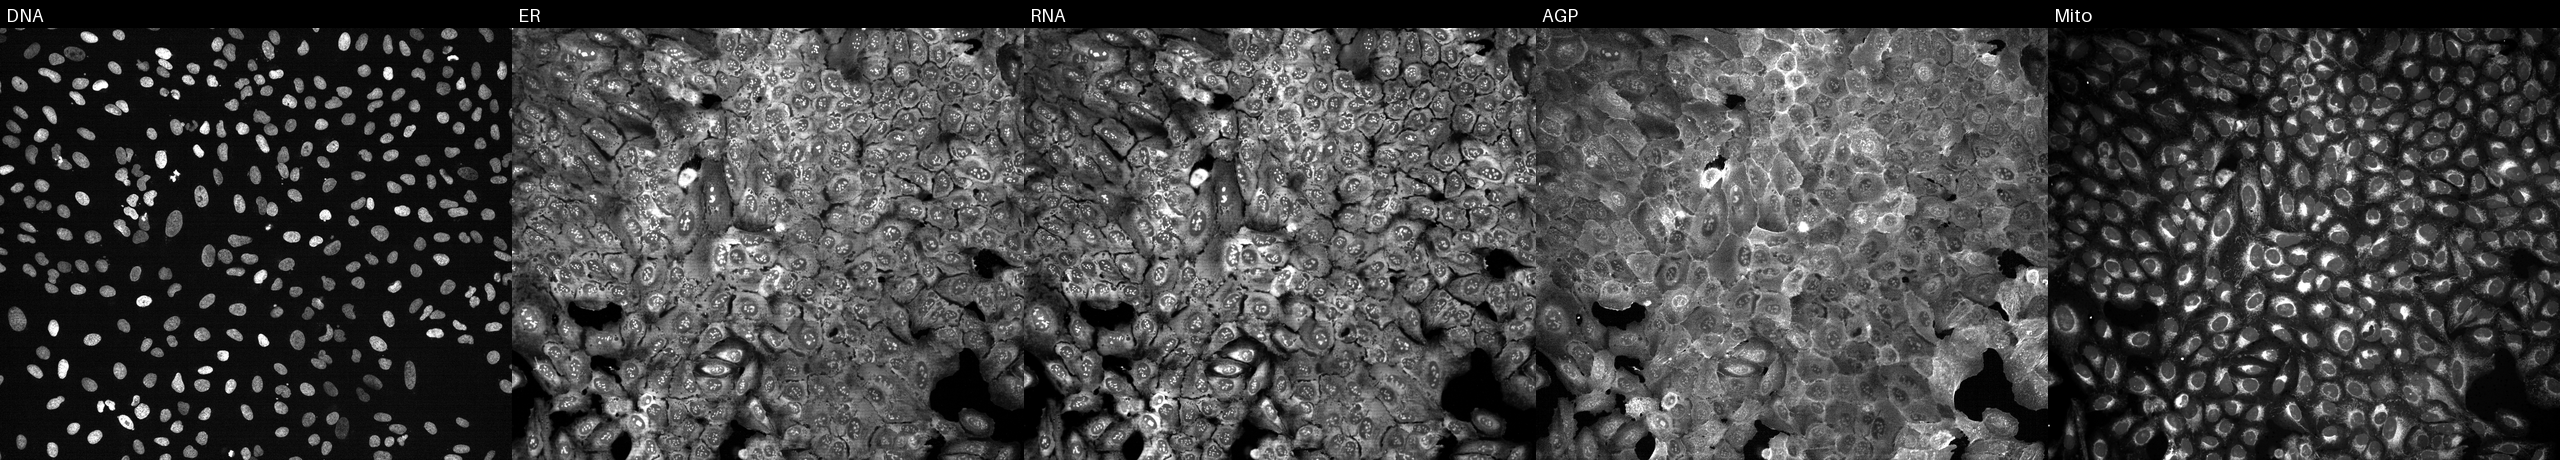
This image strip shows the five Cell Painting channels for a single field of U2OS cells CRISPR-edited to disrupt B3GALT4 (JUMP id JCP2022_800775). Panels show, left to right, DNA, ER, RNA, AGP, and Mito. Source 13, plate CP-CC9-R2-02, well B20.